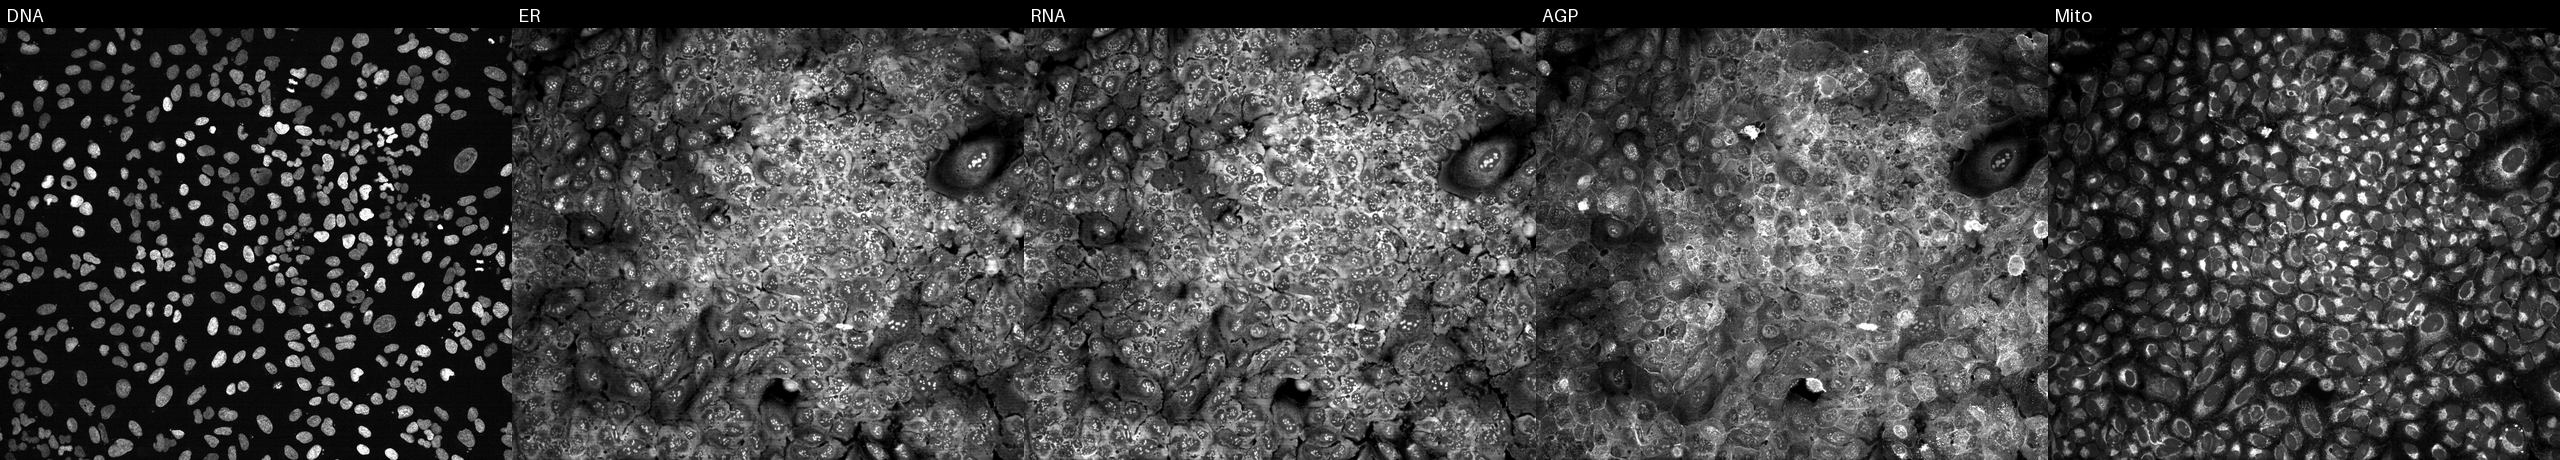
Panels show, left to right, DNA (nuclei); ER (endoplasmic reticulum); RNA (nucleoli and cytoplasmic RNA); AGP (actin cytoskeleton, Golgi, and plasma membrane); Mito (mitochondria). U2OS osteosarcoma cells with MPP5 knocked out by CRISPR (JUMP id JCP2022_804256). Cell Painting assay, JUMP-CP dataset.